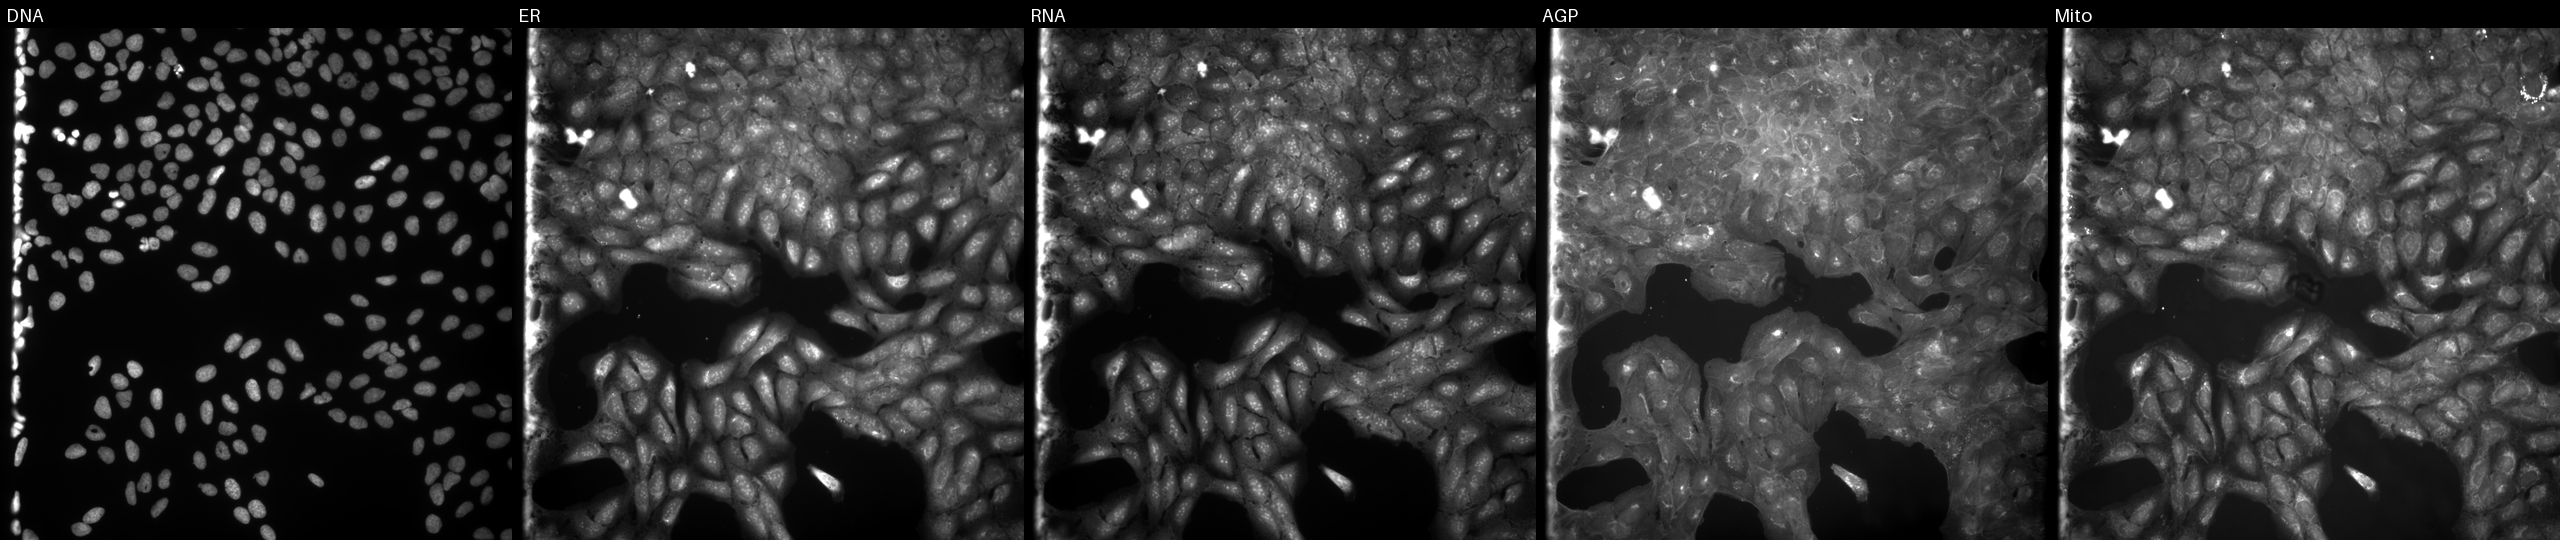
JUMP Cell Painting — COMPOUND plate. U2OS cells exposed to a small-molecule compound (InChIKey QZXCTPCUMBPNTI-UHFFFAOYSA-N). From left to right: Hoechst 33342, concanavalin A, SYTO 14, phalloidin and WGA, MitoTracker.